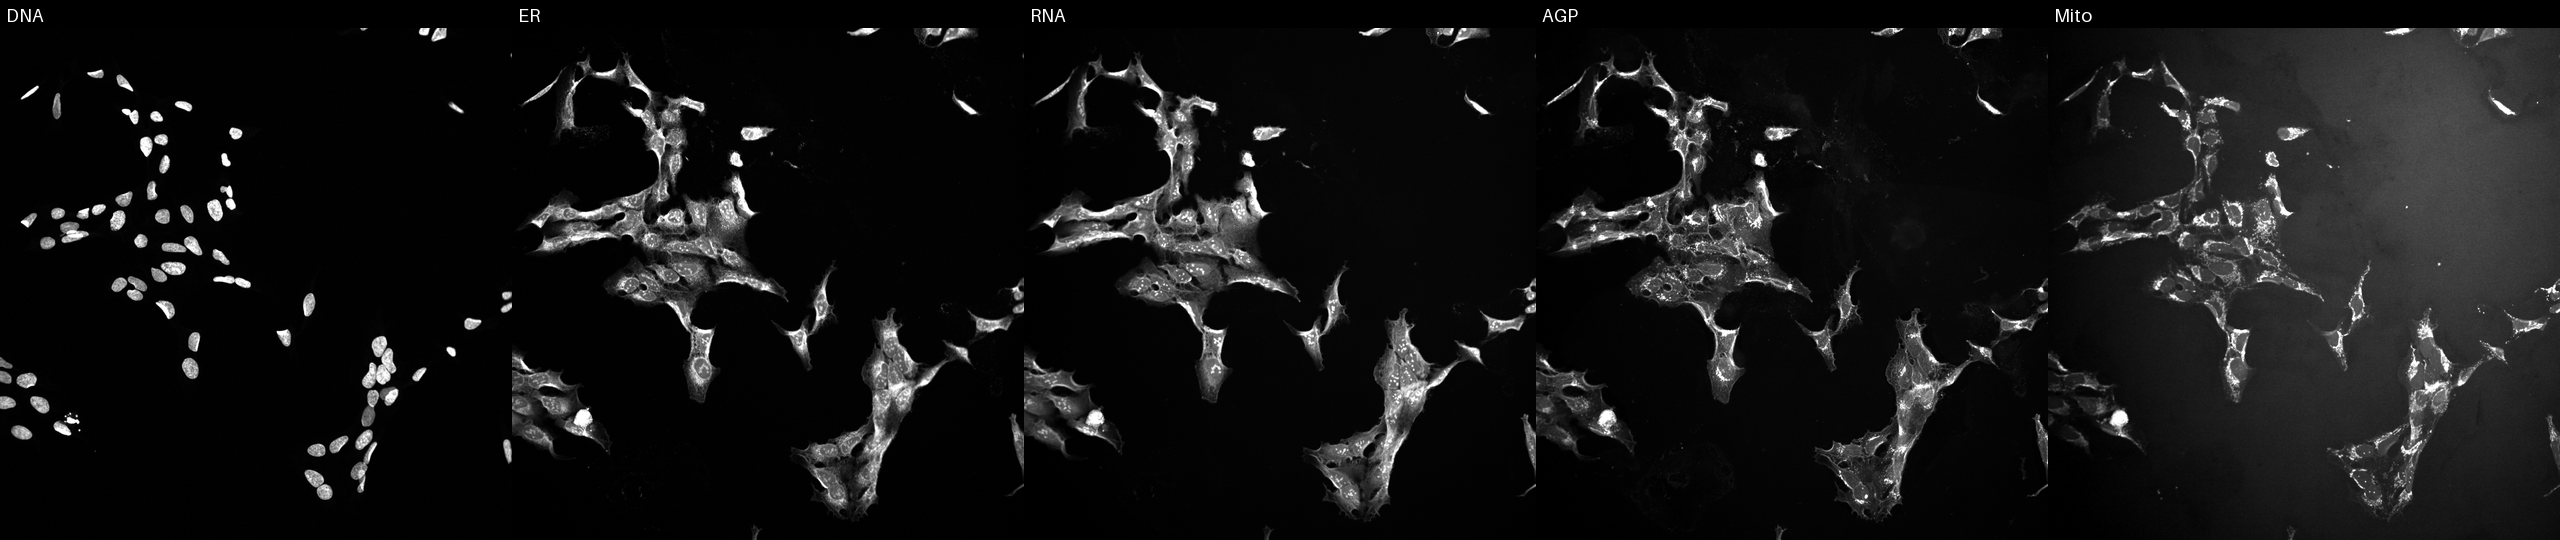
JUMP Cell Painting — TARGET2 plate. U2OS cells exposed to a small-molecule compound. From left to right: DNA, ER, RNA, AGP, and Mito.